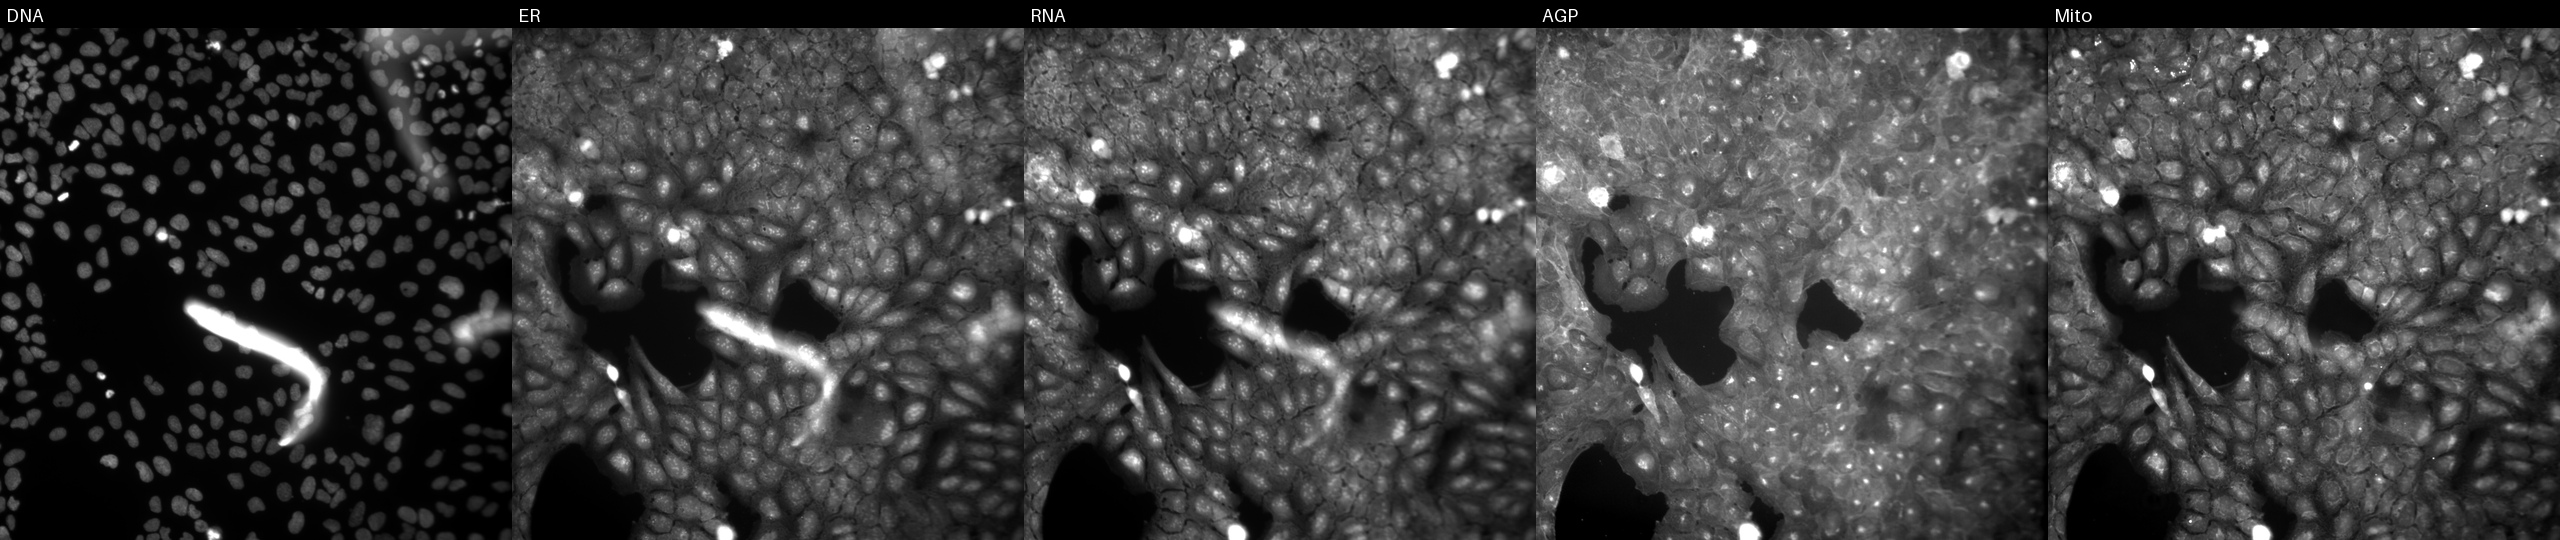
This image strip shows the five Cell Painting channels for a single field of U2OS cells perturbed with a small-molecule compound (InChIKey LWEMFBNCOKHSGA-UHFFFAOYSA-N) (JUMP id JCP2022_052098). Panels show, left to right, DNA, ER, RNA, AGP, and Mito. Source 9, plate GR00003381, well M43.